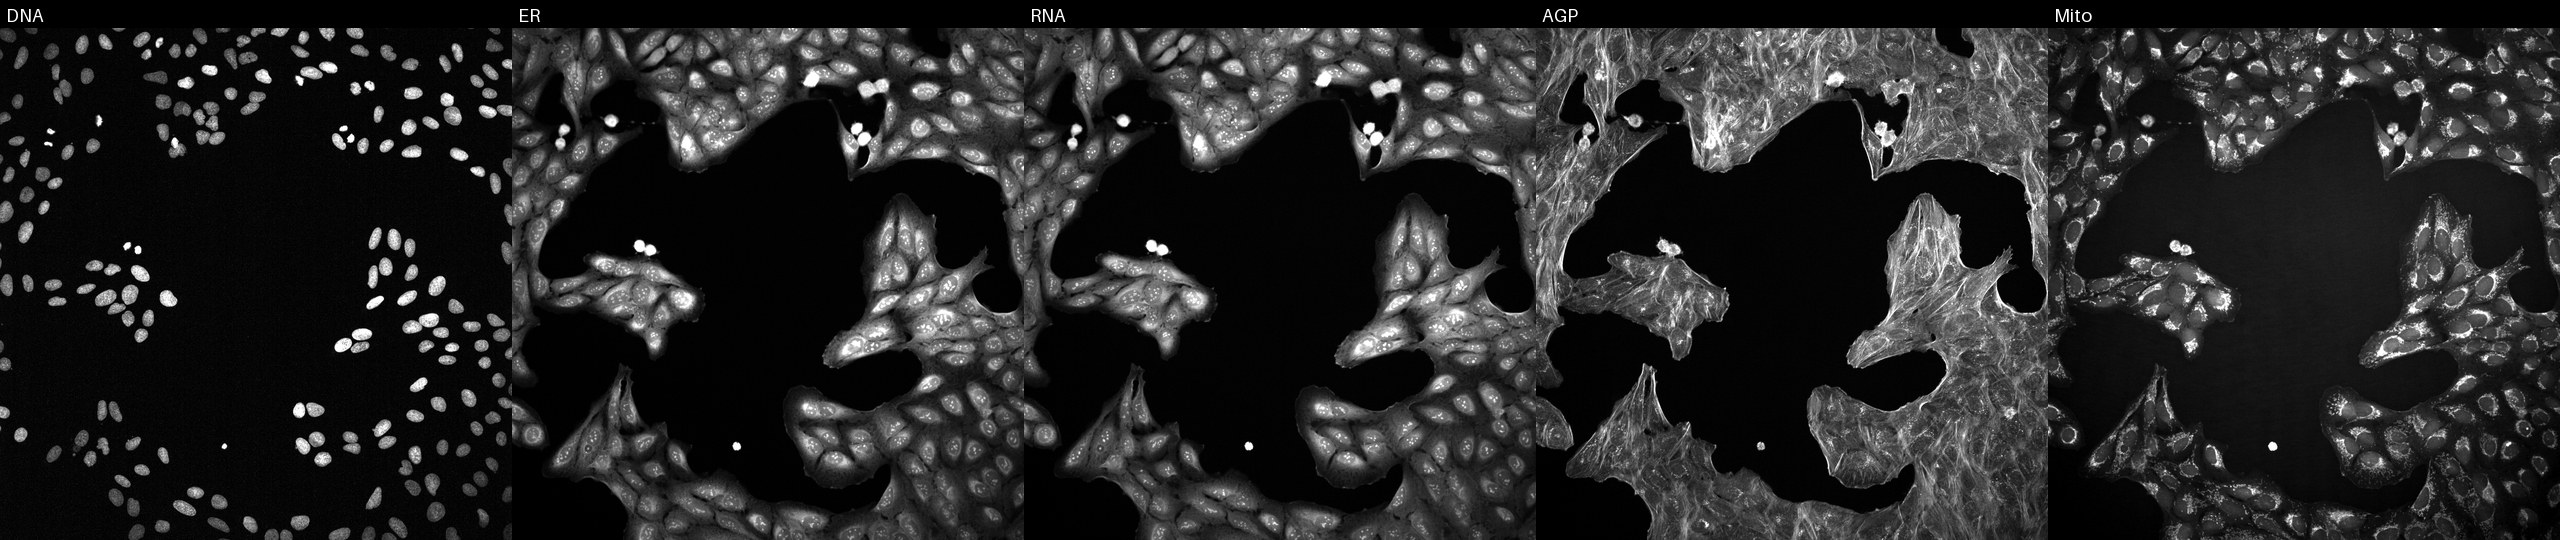
Five-channel Cell Painting image of U2OS cells perturbed with a small-molecule compound (JUMP id JCP2022_032357). From left to right: DNA, ER, RNA, AGP, and Mito.